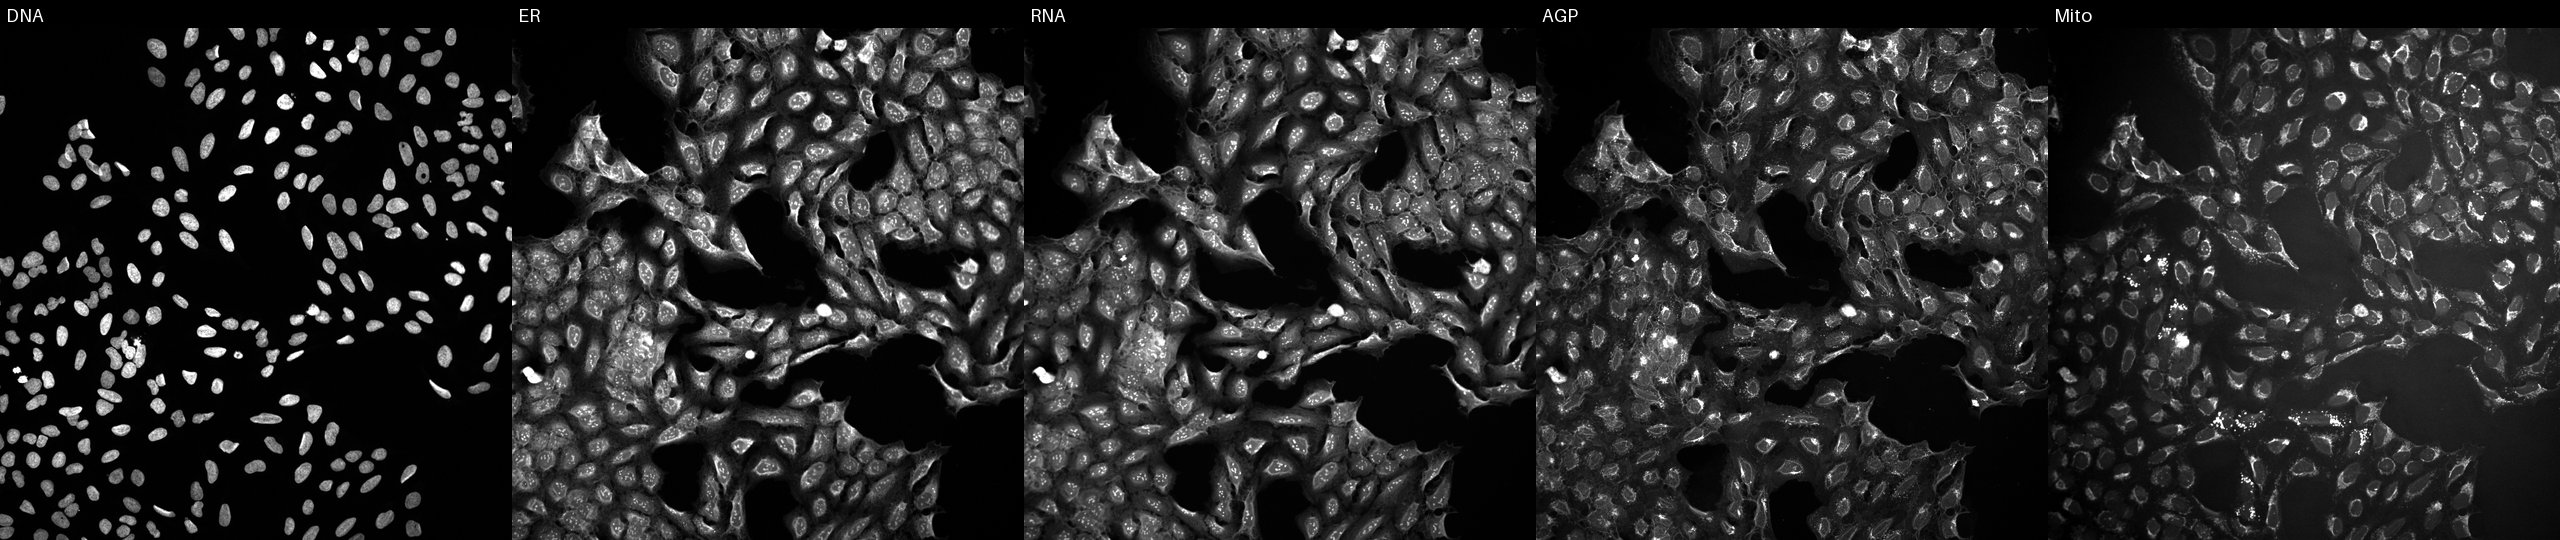
From left to right: Hoechst 33342, concanavalin A, SYTO 14, phalloidin and WGA, MitoTracker. U2OS osteosarcoma cells exposed to a small-molecule compound (InChIKey KJFMBFZCATUALV-UHFFFAOYSA-N) [SMILES: O=C1OC(c2ccc(O)cc2)(c2ccc(O)cc2)c2ccccc21]. Cell Painting assay, JUMP-CP dataset. Source 10, plate Dest210803-153958, well O16.